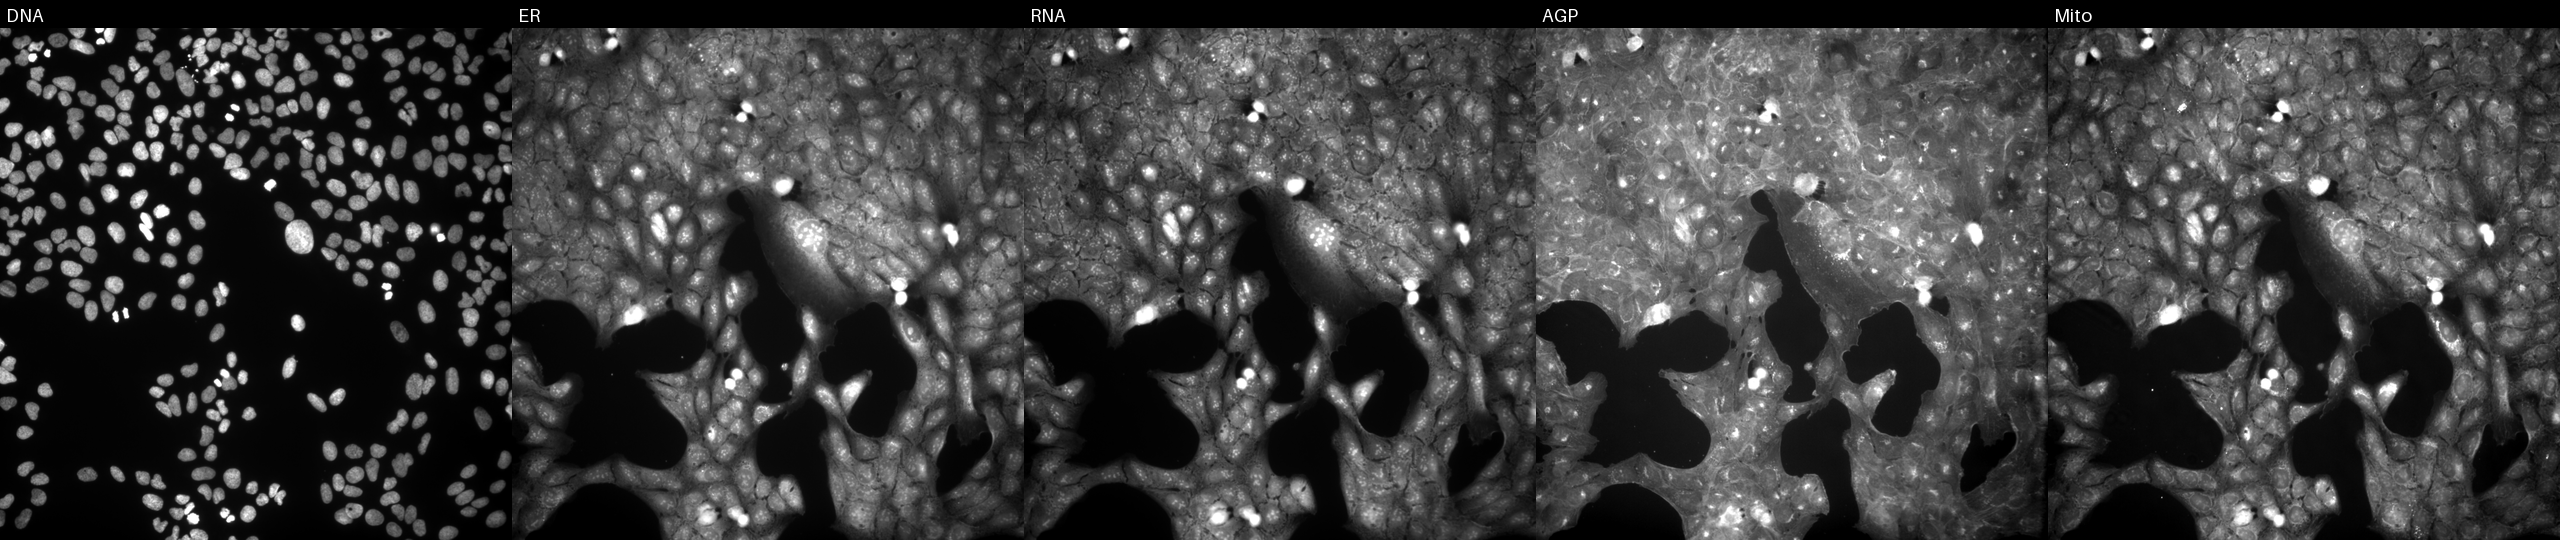
This image strip shows the five Cell Painting channels for a single field of U2OS cells perturbed with a small-molecule compound (InChIKey OPAJQKMVBUYCES-UHFFFAOYSA-N) [SMILES: CC(=O)OCCn1c(=O)c2cc3c(=O)n(CCOC(C)=O)c(=O)c3cc2c1=O]. Panels show, left to right, Hoechst 33342, concanavalin A, SYTO 14, phalloidin and WGA, MitoTracker.